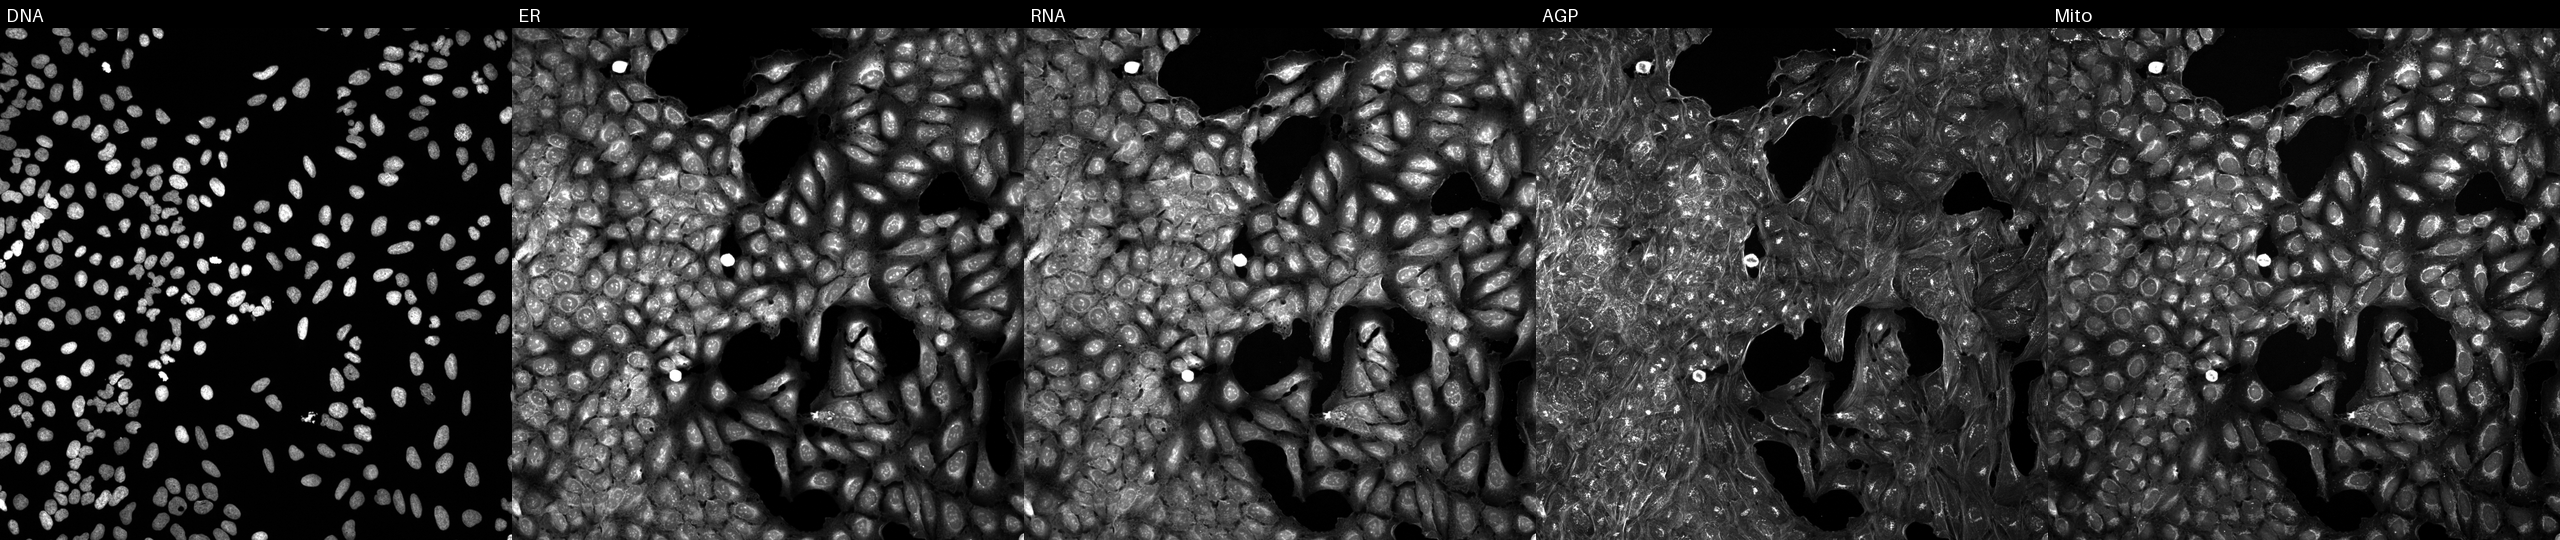
Channels (left→right): DNA (nuclei); ER (endoplasmic reticulum); RNA (nucleoli and cytoplasmic RNA); AGP (actin cytoskeleton, Golgi, and plasma membrane); Mito (mitochondria). U2OS osteosarcoma cells perturbed with a small-molecule compound (InChIKey HYACOBXYMYFOMH-UHFFFAOYSA-N). Cell Painting assay, JUMP-CP dataset. Source 5, plate APTJUM105, well G07.